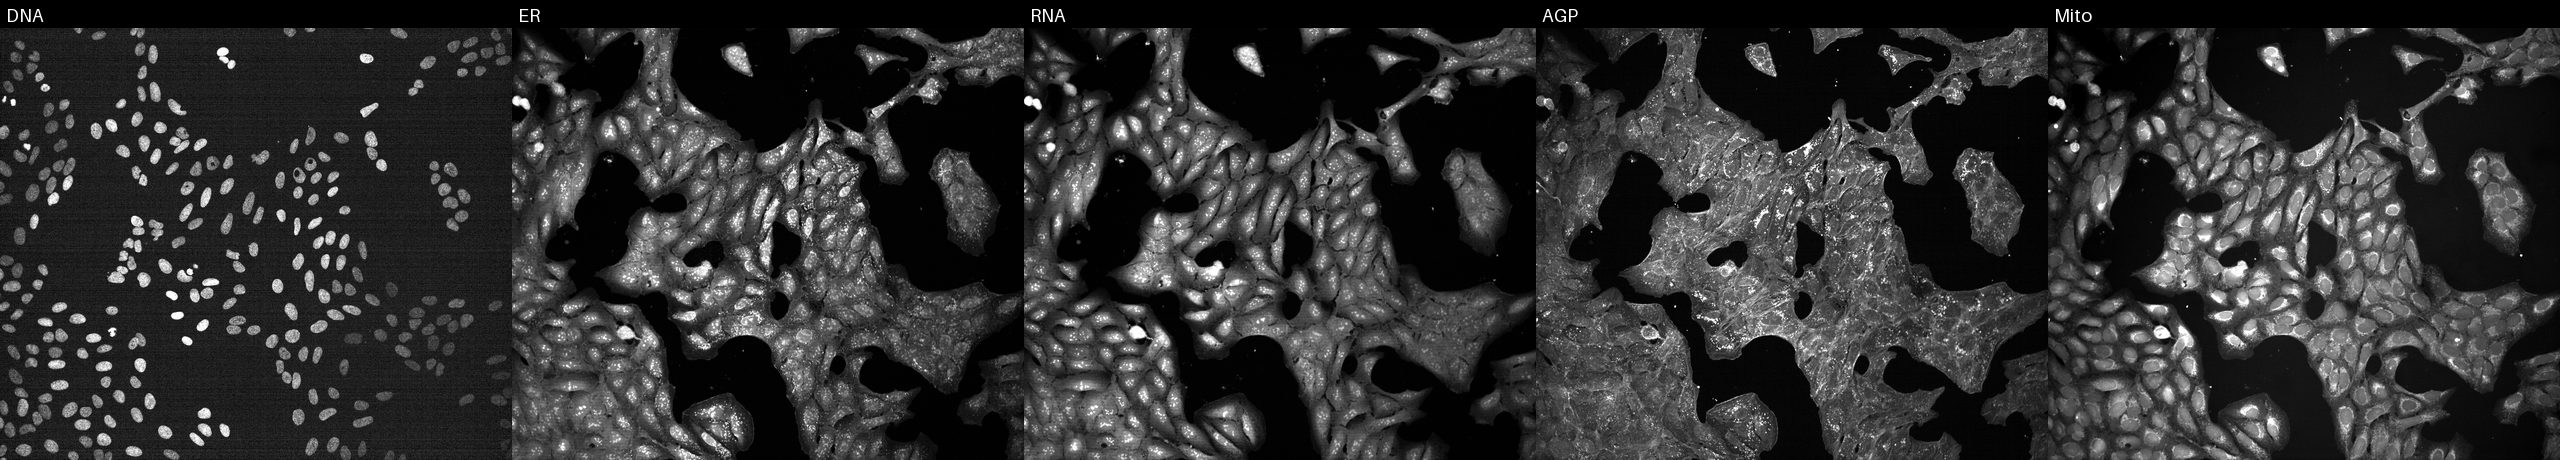
This image strip shows the five Cell Painting channels for a single field of U2OS cells treated with a small-molecule compound. From left to right: Hoechst 33342, concanavalin A, SYTO 14, phalloidin and WGA, MitoTracker.